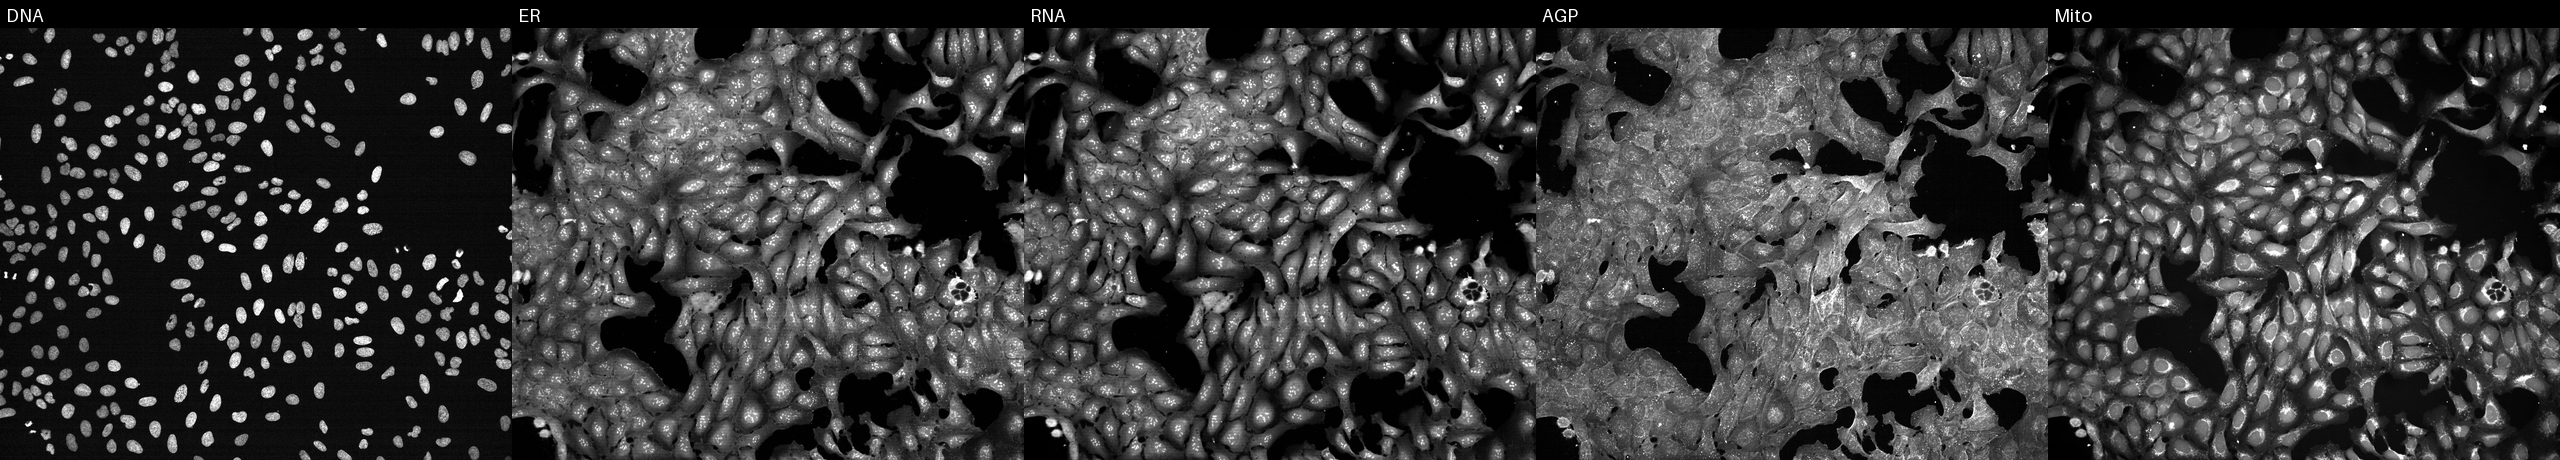
U2OS cells, Cell Painting assay, treated with DMSO vehicle only (negative control). The five panels, left to right, show DNA (nuclei); ER (endoplasmic reticulum); RNA (nucleoli and cytoplasmic RNA); AGP (actin cytoskeleton, Golgi, and plasma membrane); Mito (mitochondria). Each panel is percentile-stretched 16-bit fluorescence.